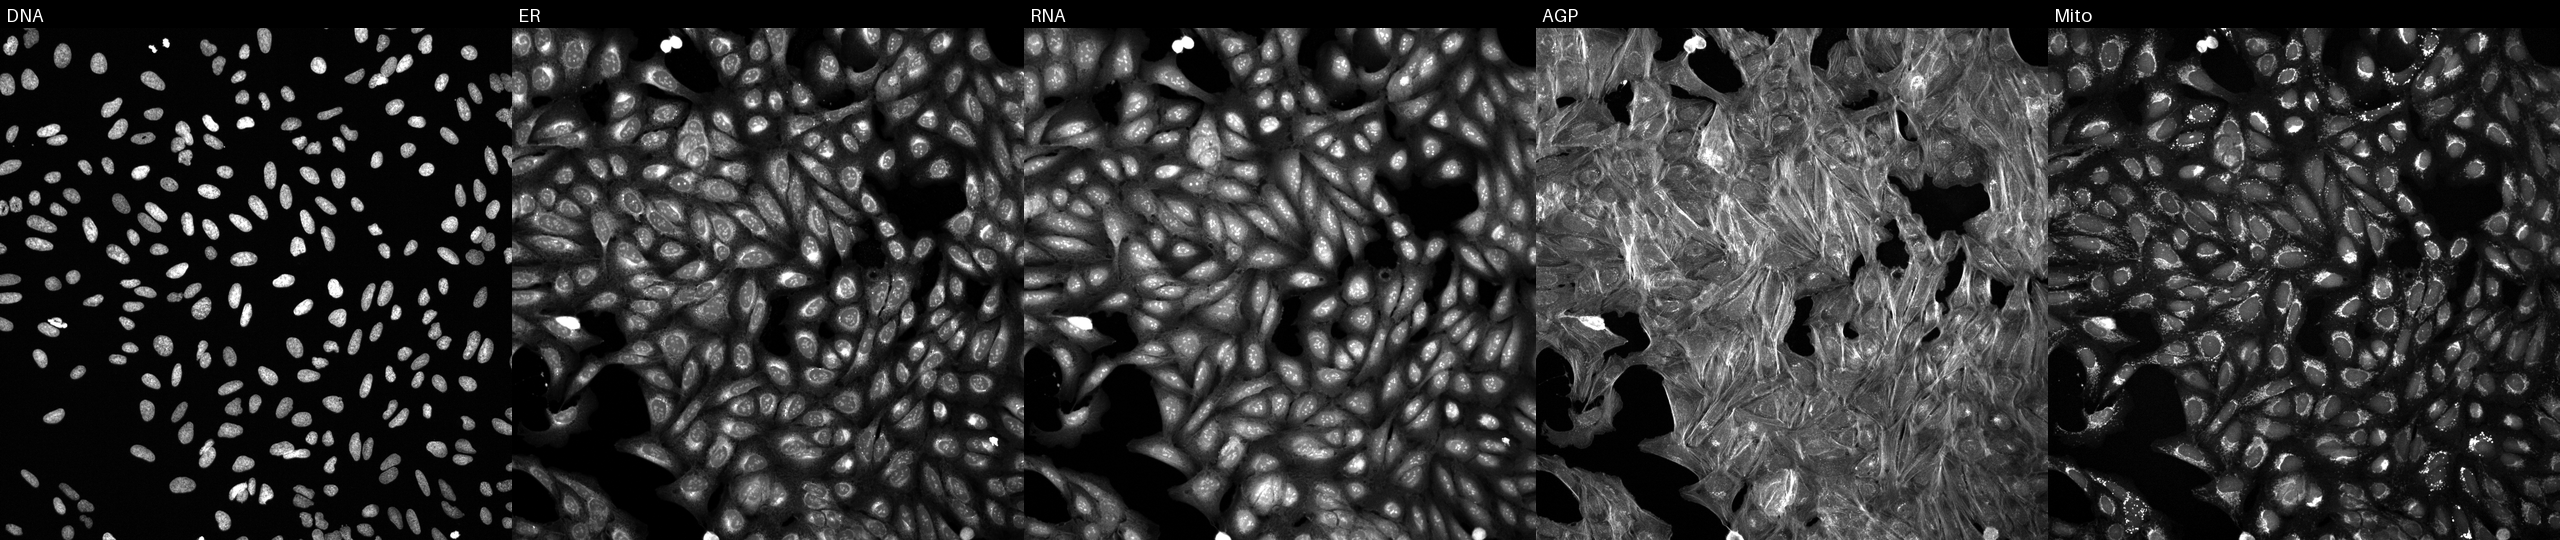
Five-channel Cell Painting image of U2OS cells treated with a small-molecule compound (InChIKey JNTBAJITLWEUEP-UHFFFAOYSA-N). Panels show, left to right, DNA (nuclei); ER (endoplasmic reticulum); RNA (nucleoli and cytoplasmic RNA); AGP (actin cytoskeleton, Golgi, and plasma membrane); Mito (mitochondria).